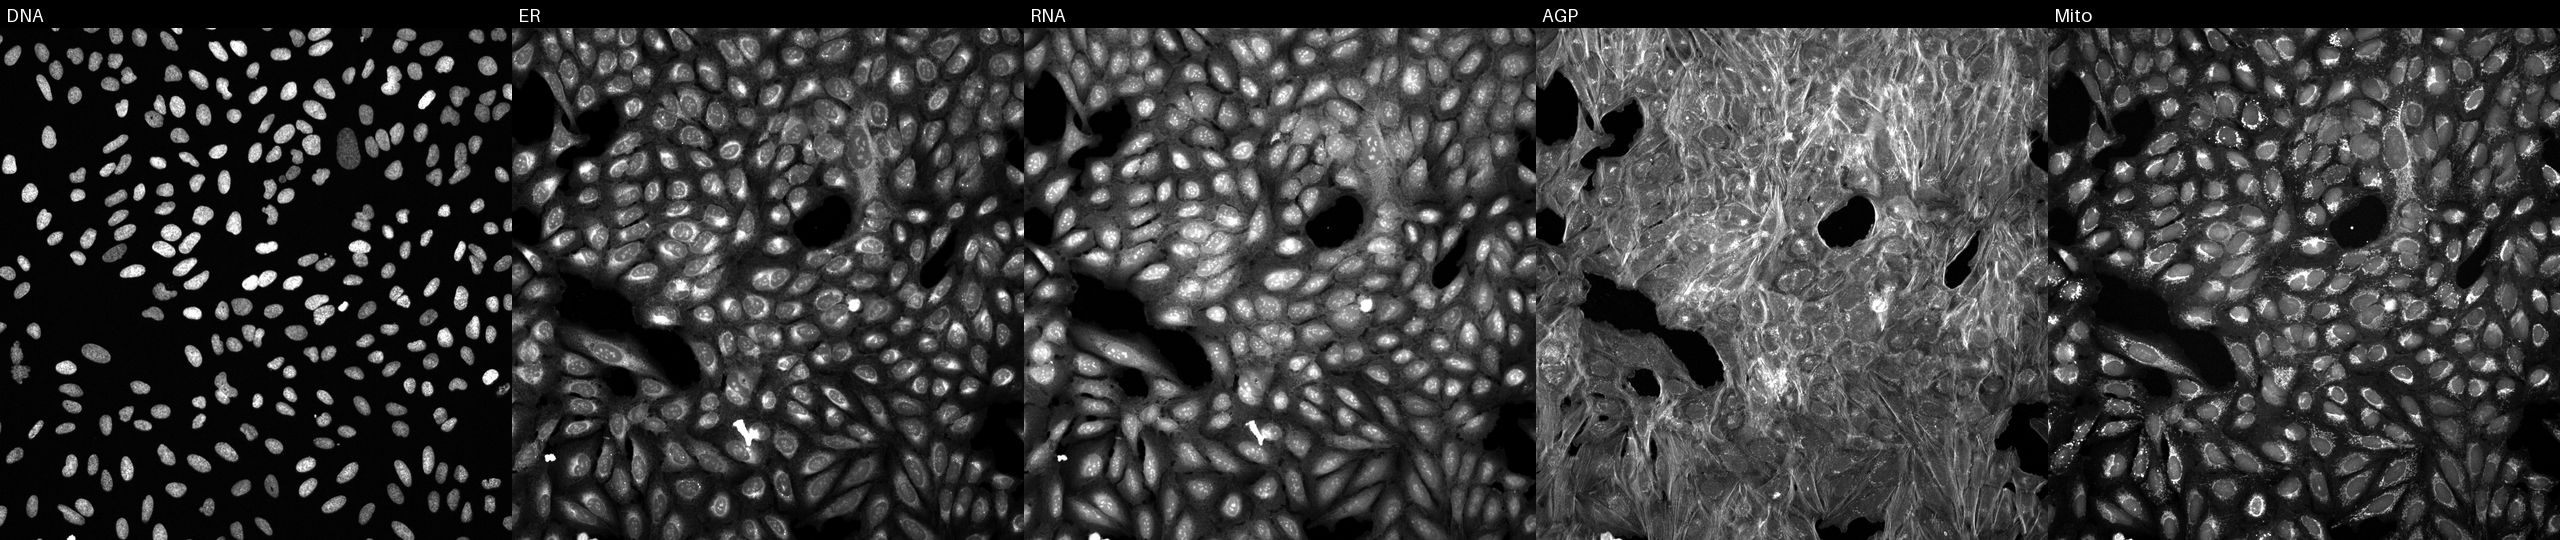
Channels (left→right): Hoechst 33342, concanavalin A, SYTO 14, phalloidin and WGA, MitoTracker. U2OS osteosarcoma cells treated with a small-molecule compound [SMILES: CC(NC(=O)CCc1nc(=O)c2ccccc2[nH]1)c1ccccc1] (JUMP id JCP2022_073628). Cell Painting assay, JUMP-CP dataset. Source 6, plate 110000294901, well H16.